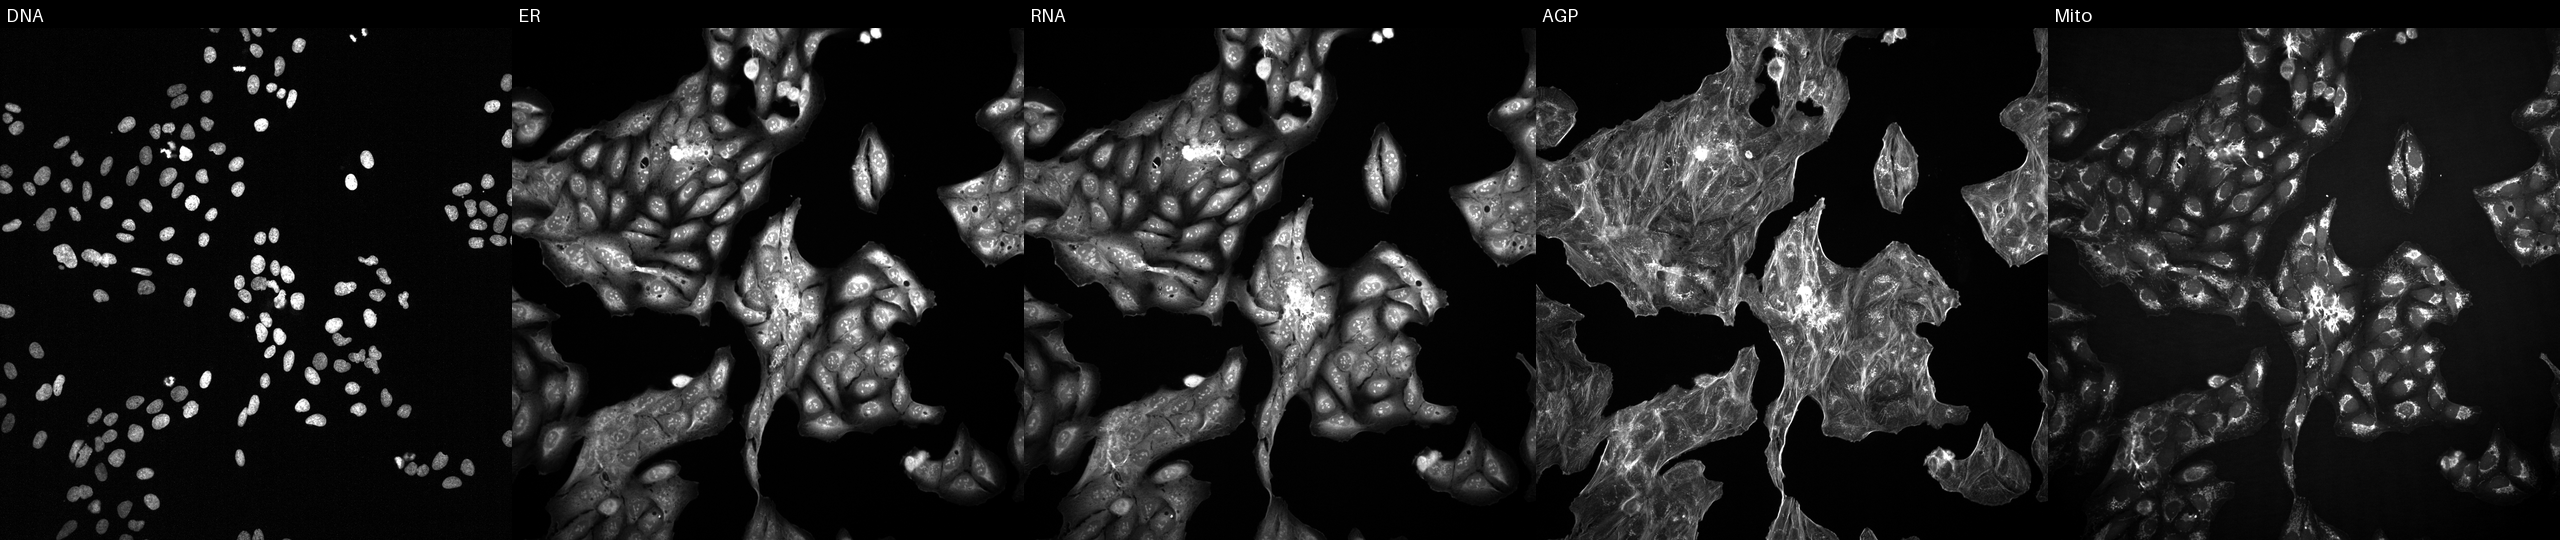
JUMP Cell Painting — COMPOUND plate. U2OS cells treated with a small-molecule compound (InChIKey VIBVVDSRNNRIFK-UHFFFAOYSA-N) (JUMP id JCP2022_094085). From left to right: DNA (nuclei); ER (endoplasmic reticulum); RNA (nucleoli and cytoplasmic RNA); AGP (actin cytoskeleton, Golgi, and plasma membrane); Mito (mitochondria).